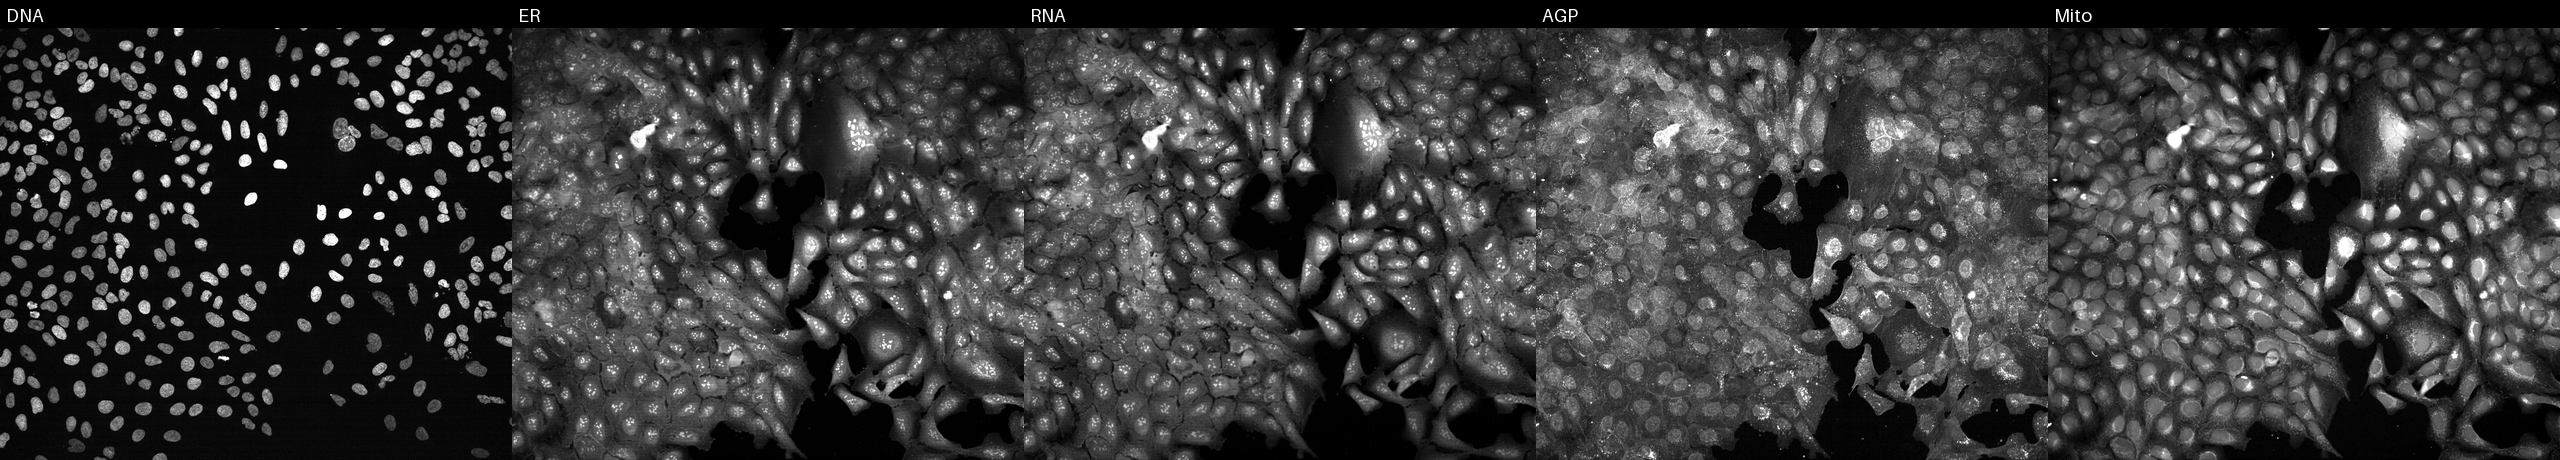
Panels show, left to right, DNA, ER, RNA, AGP, and Mito. U2OS osteosarcoma cells CRISPR-edited to disrupt TRMT61A. Cell Painting assay, JUMP-CP dataset. Source 13, plate CP-CC9-R1-01, well O07.